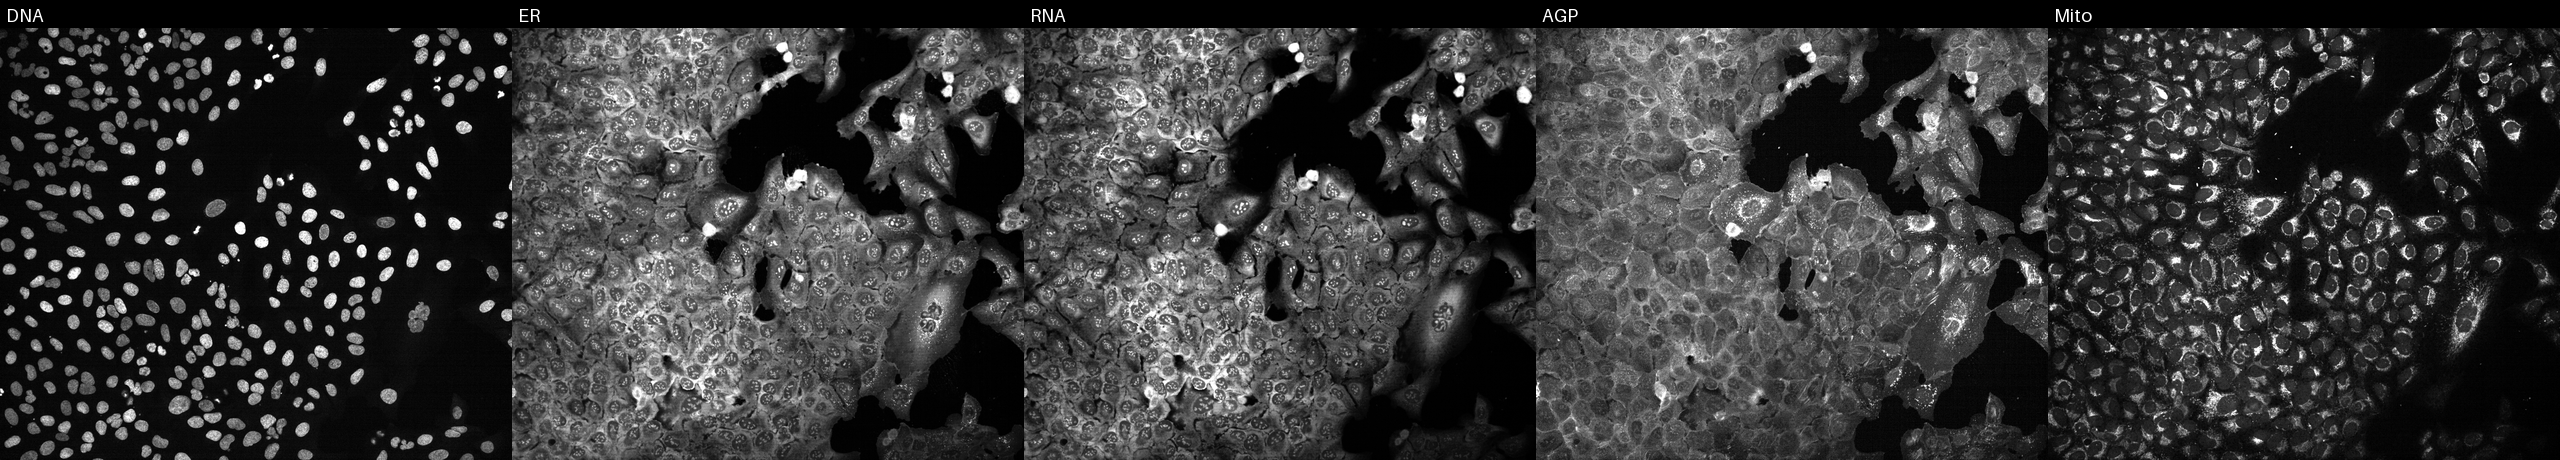
Channels (left→right): DNA (nuclei); ER (endoplasmic reticulum); RNA (nucleoli and cytoplasmic RNA); AGP (actin cytoskeleton, Golgi, and plasma membrane); Mito (mitochondria). U2OS osteosarcoma cells following CRISPR knockout of RND3. Cell Painting assay, JUMP-CP dataset.